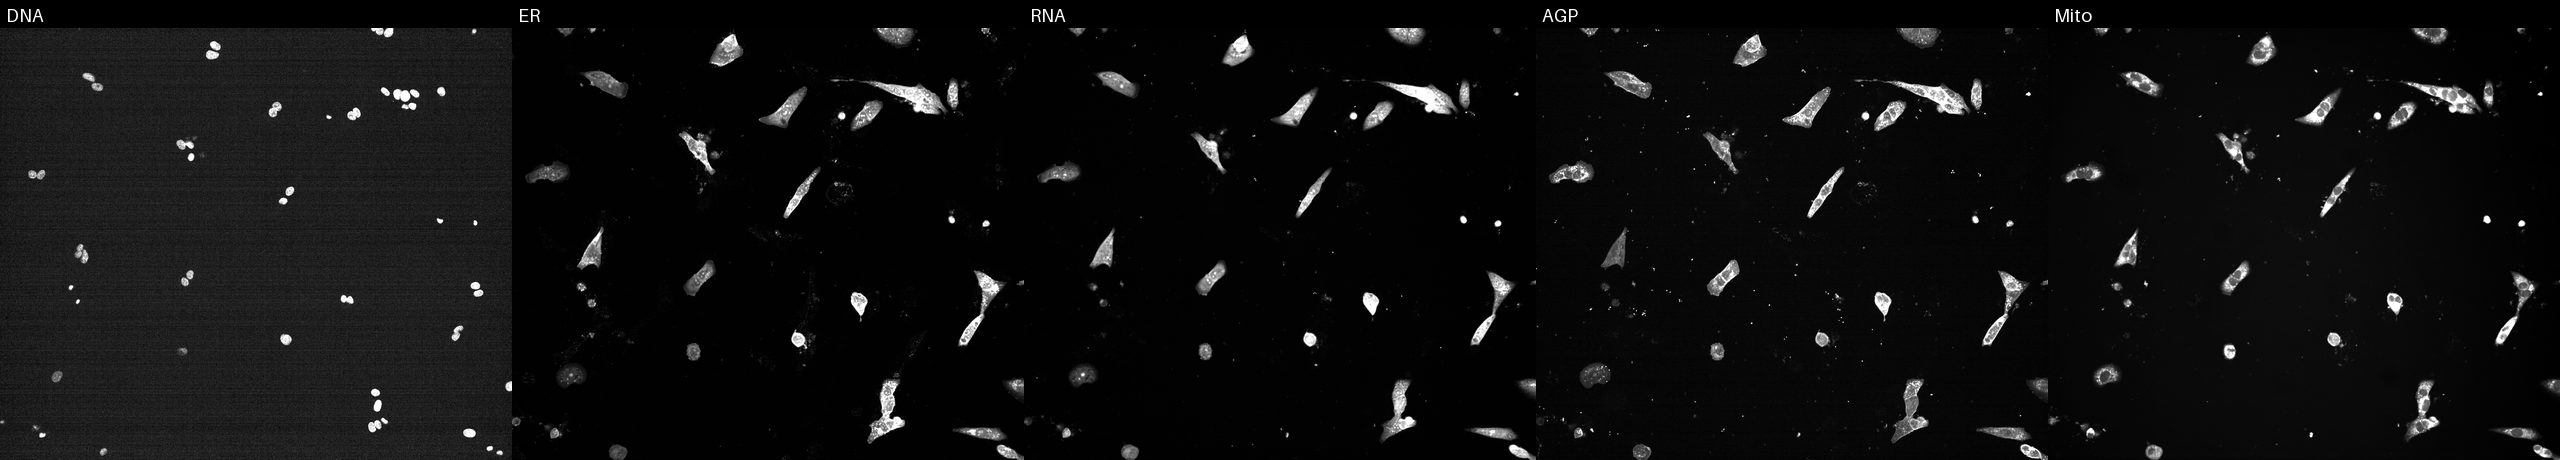
U2OS cells, Cell Painting assay, exposed to a small-molecule compound (JUMP id JCP2022_047143). The five panels, left to right, show Hoechst 33342, concanavalin A, SYTO 14, phalloidin and WGA, MitoTracker. Each panel is percentile-stretched 16-bit fluorescence. Source 7, plate CP1-SC1-25, well K04.